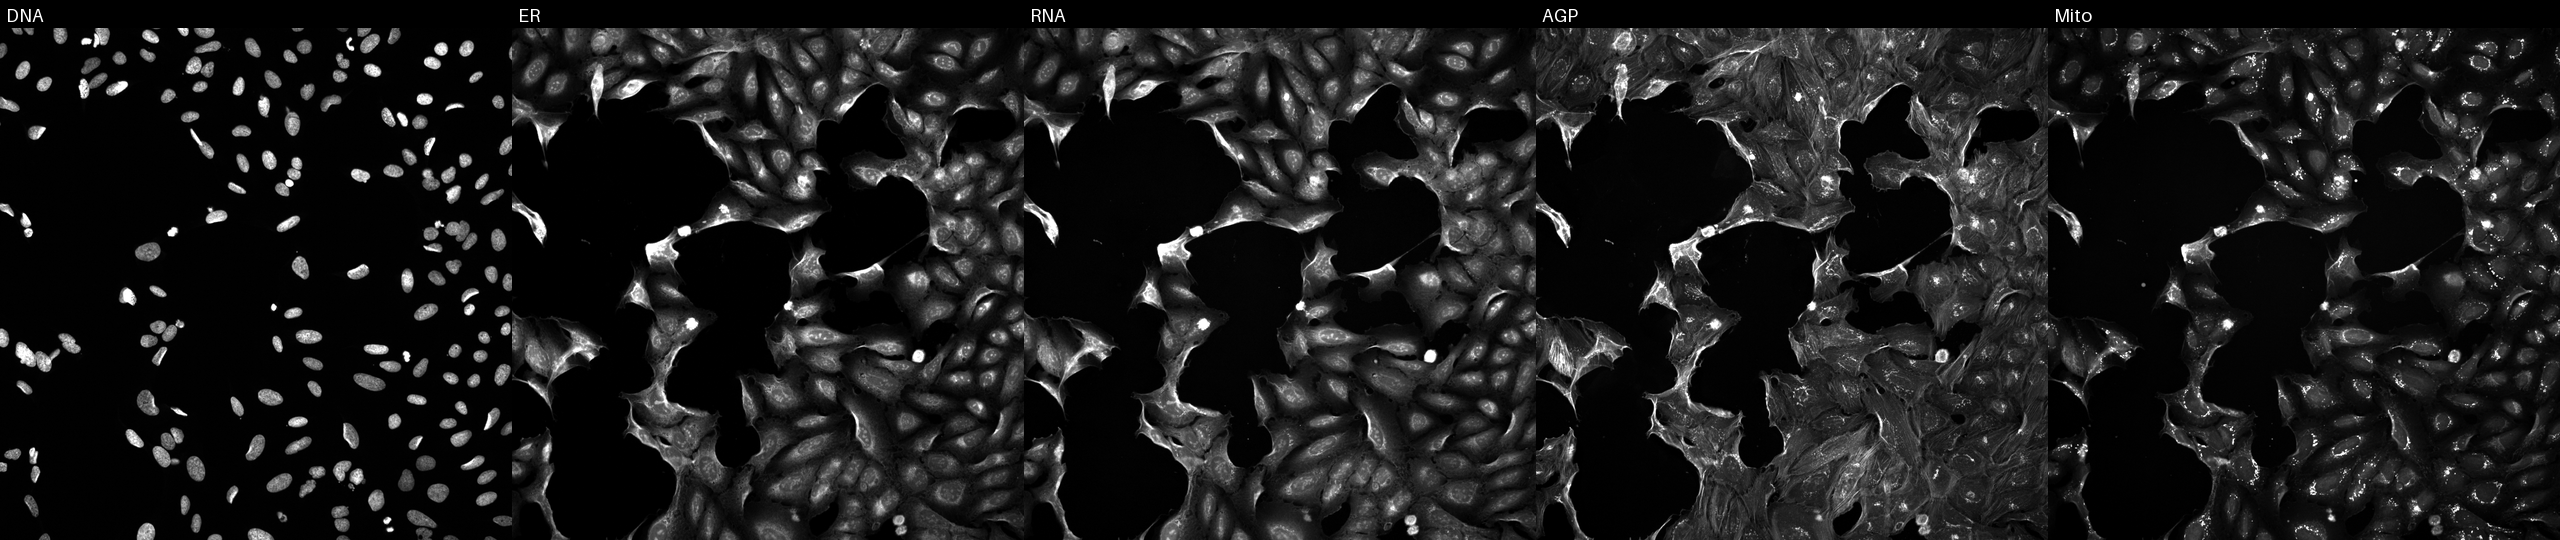
High-content fluorescence microscopy (Cell Painting). Cell line: U2OS. Perturbation: perturbed with a small-molecule compound (InChIKey VSWDORGPIHIGNW-UHFFFAOYSA-N). The five panels, left to right, show DNA, ER, RNA, AGP, and Mito.